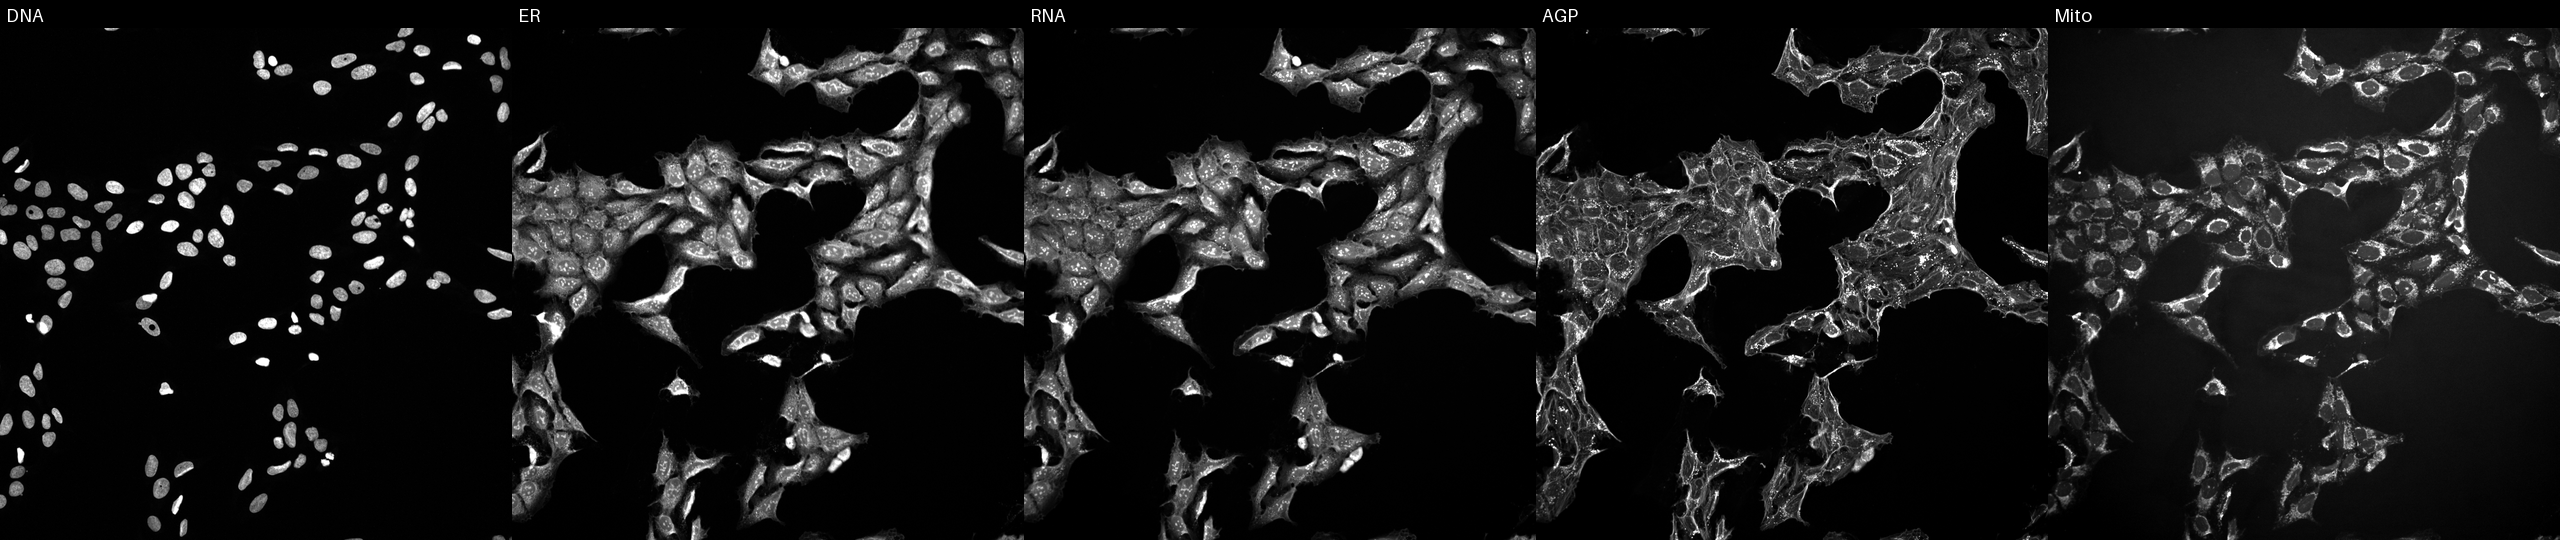
High-content fluorescence microscopy (Cell Painting). Cell line: U2OS. Perturbation: perturbed with a small-molecule compound (JUMP id JCP2022_014367). Channels (left→right): Hoechst 33342, concanavalin A, SYTO 14, phalloidin and WGA, MitoTracker. Source 10, plate Dest210726-160150, well A09.